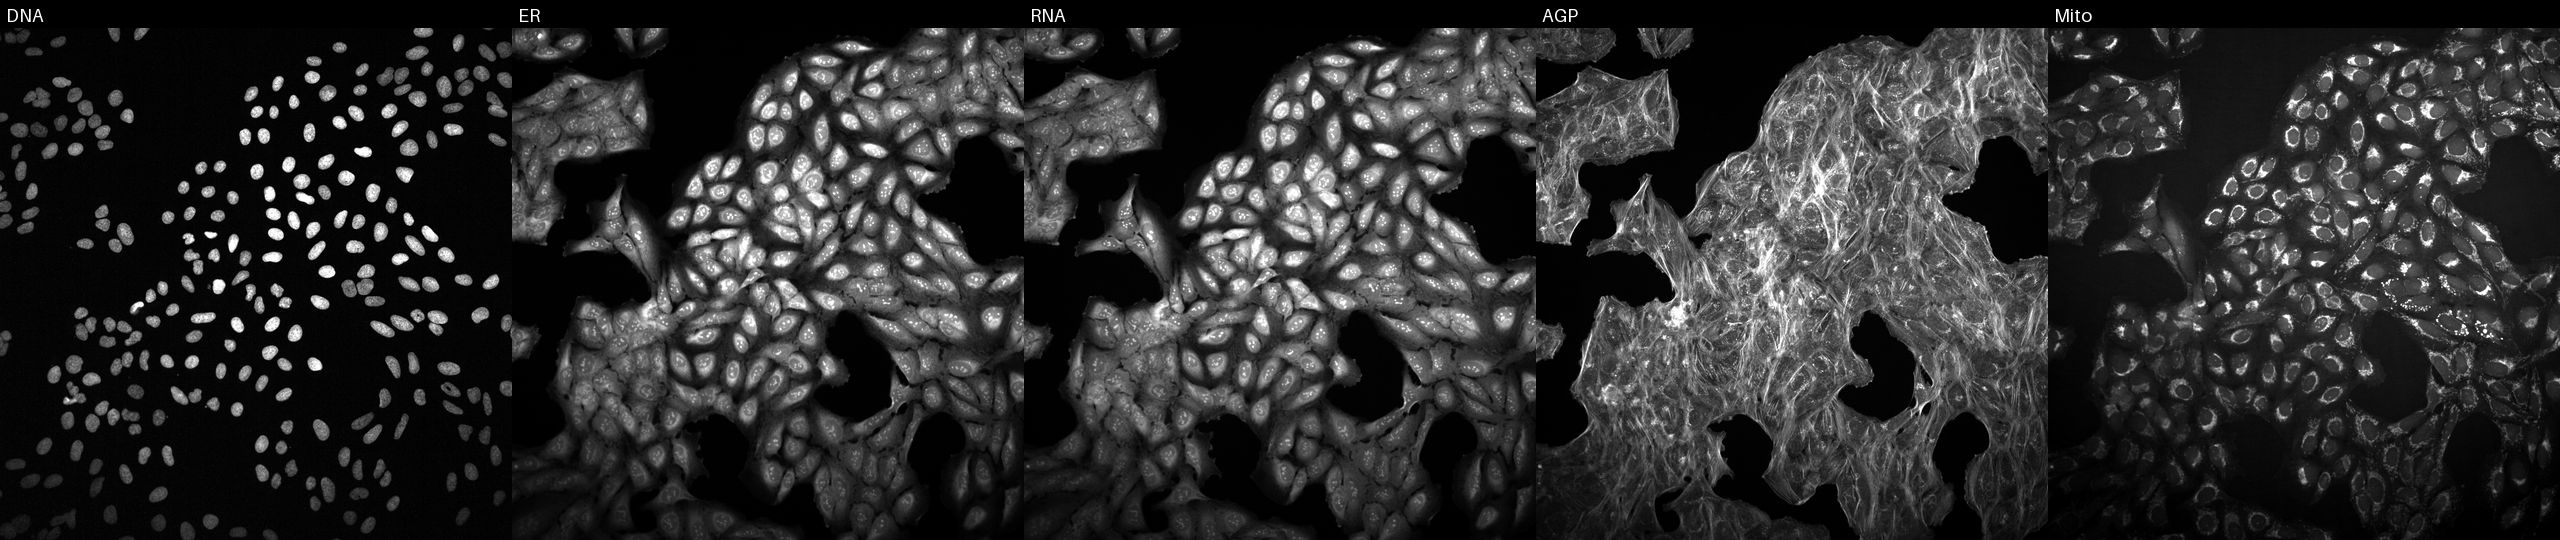
JUMP Cell Painting — COMPOUND plate. U2OS cells perturbed with a small-molecule compound (InChIKey GUZJGBCZBUEHTB-UHFFFAOYSA-N) (JUMP id JCP2022_027953). Panels show, left to right, Hoechst 33342, concanavalin A, SYTO 14, phalloidin and WGA, MitoTracker.